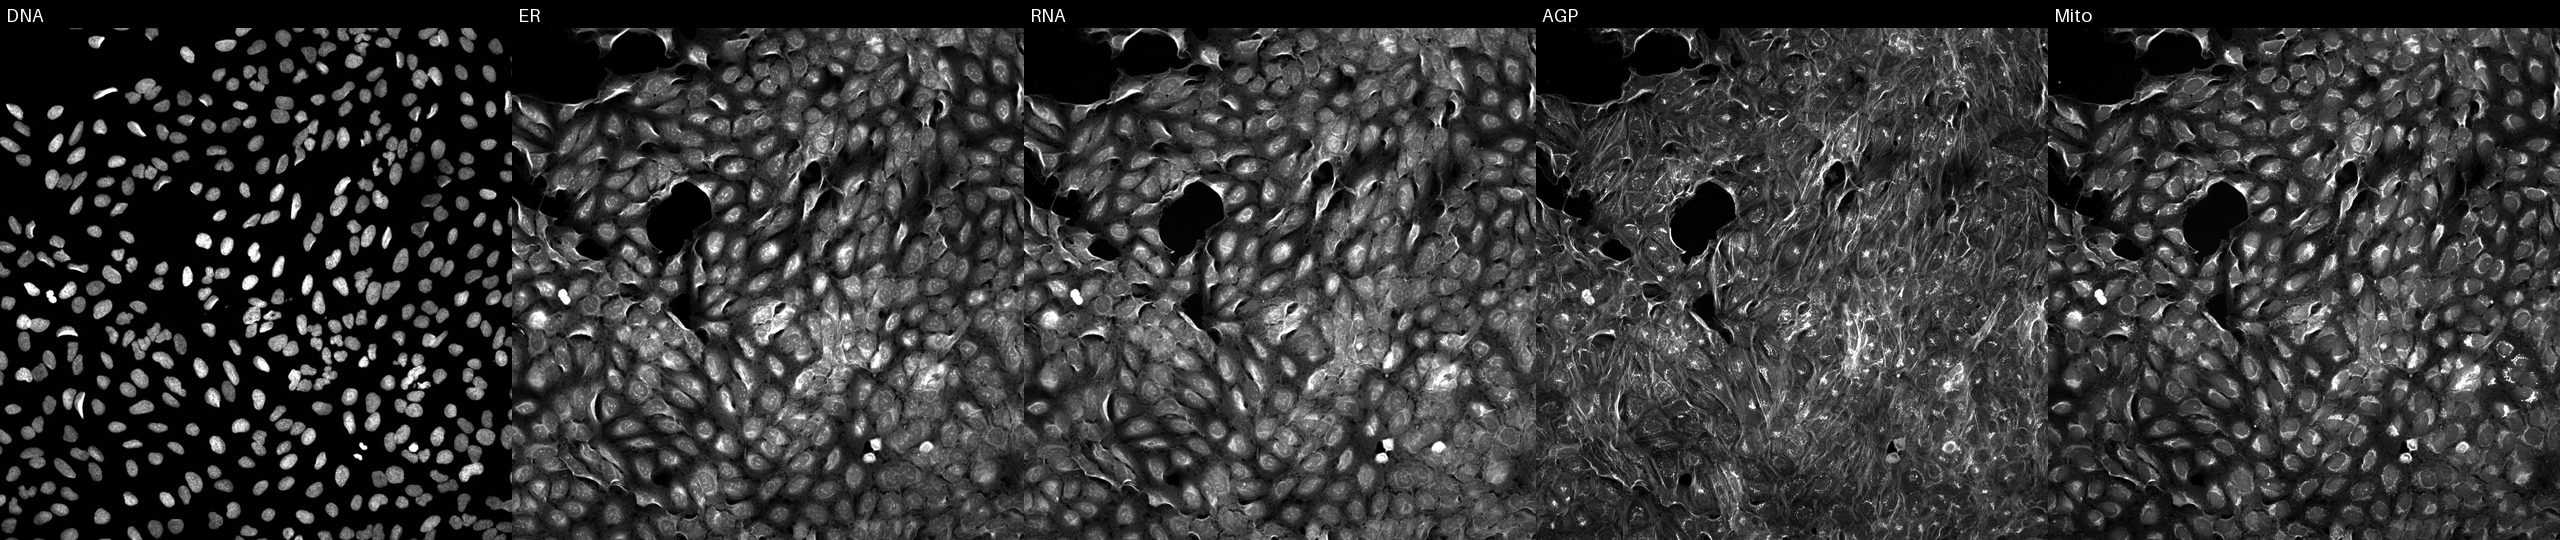
JUMP Cell Painting — COMPOUND plate. U2OS cells perturbed with a small-molecule compound (InChIKey XHFZLTMYFHBSEH-UHFFFAOYSA-N) [SMILES: CC(NC(=O)c1cccc(N=c2nccc[nH]2)c1)c1nnc2n1CCC2] (JUMP id JCP2022_103661). From left to right: DNA, ER, RNA, AGP, and Mito.